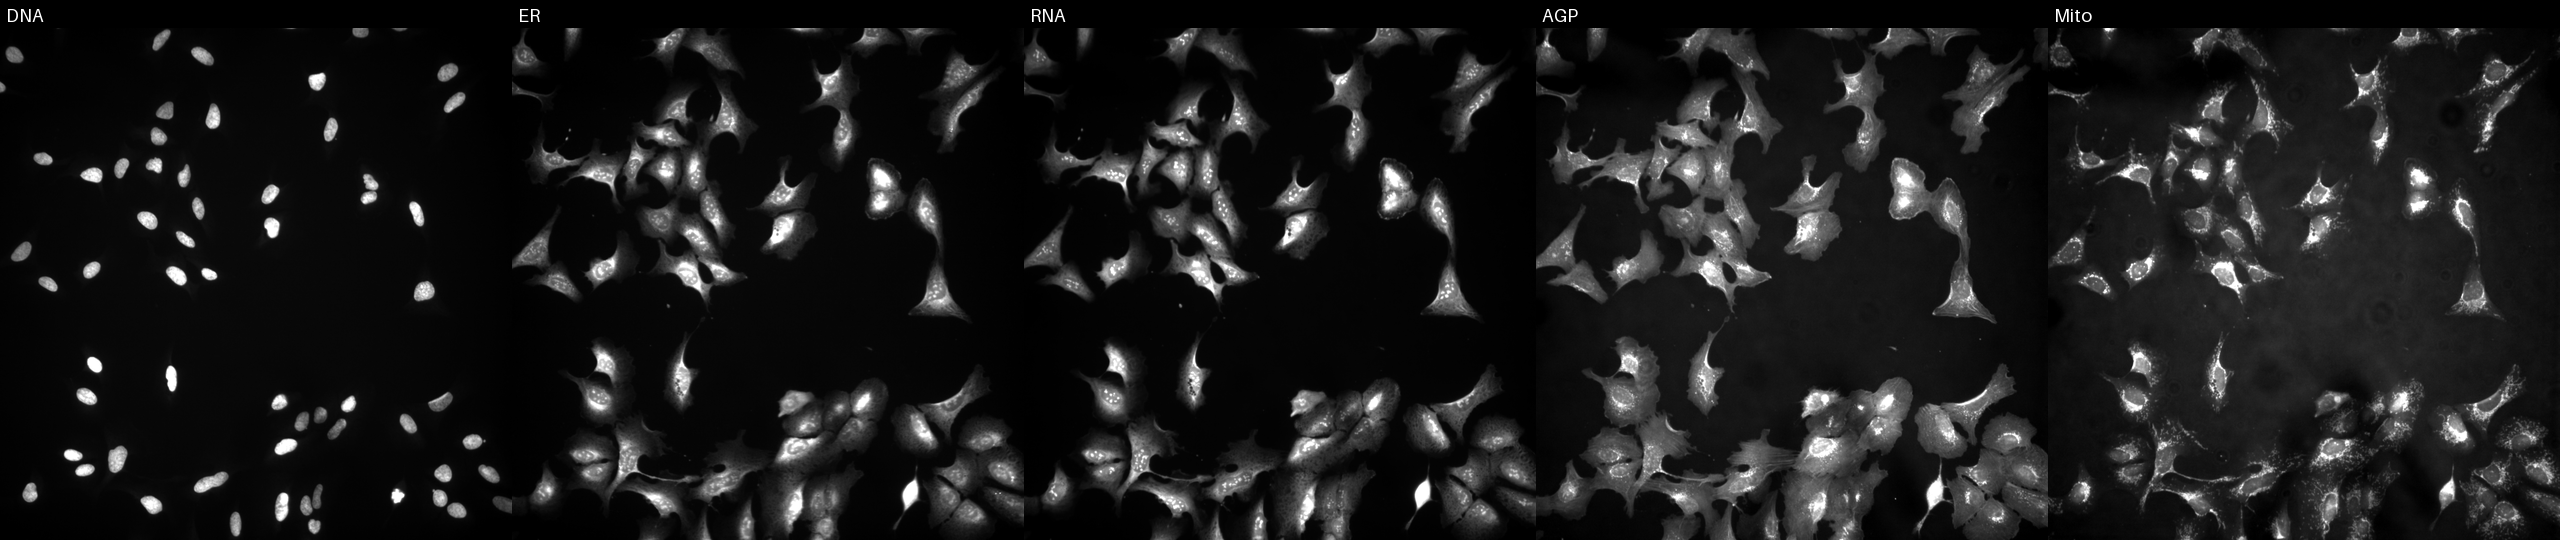
JUMP Cell Painting — ORF plate. U2OS cells untreated (empty-well control). Channels (left→right): Hoechst 33342, concanavalin A, SYTO 14, phalloidin and WGA, MitoTracker.